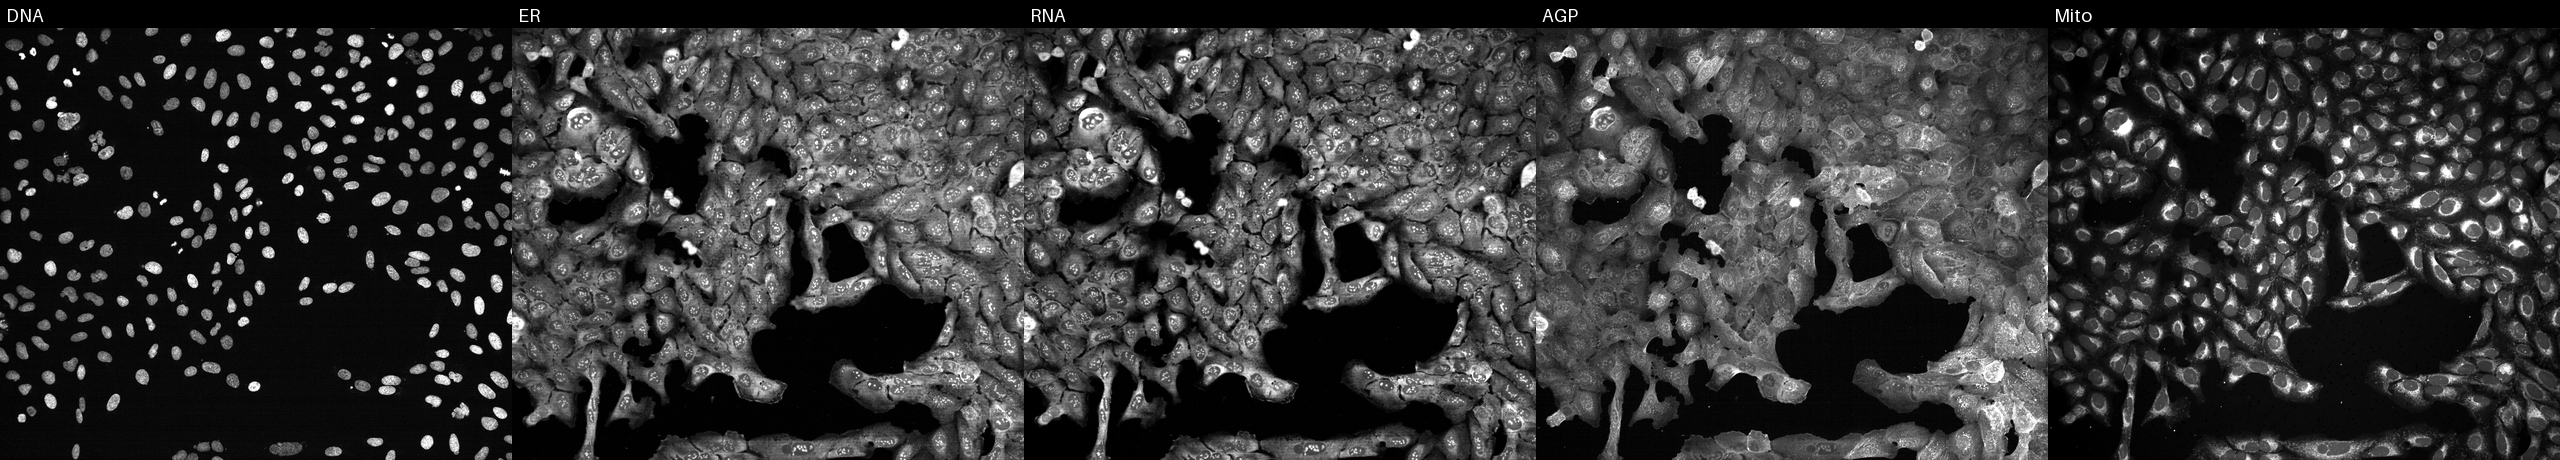
JUMP Cell Painting — CRISPR plate. U2OS cells CRISPR-edited to disrupt AIFM2 (JUMP id JCP2022_800334). From left to right: DNA, ER, RNA, AGP, and Mito.